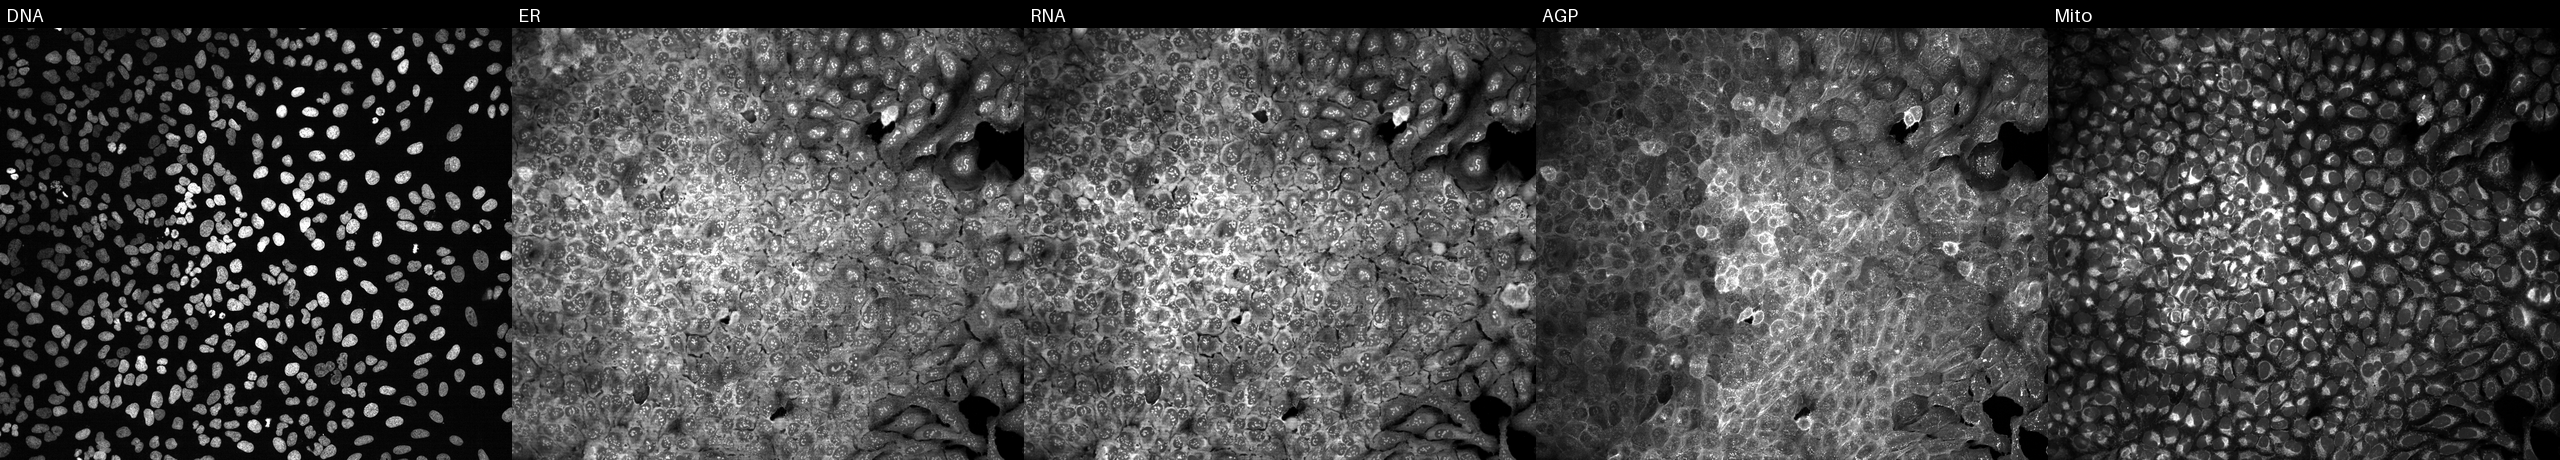
JUMP Cell Painting — CRISPR plate. U2OS cells with a non-targeting CRISPR guide (negative control) (JUMP id JCP2022_800002). Panels show, left to right, DNA (nuclei); ER (endoplasmic reticulum); RNA (nucleoli and cytoplasmic RNA); AGP (actin cytoskeleton, Golgi, and plasma membrane); Mito (mitochondria).